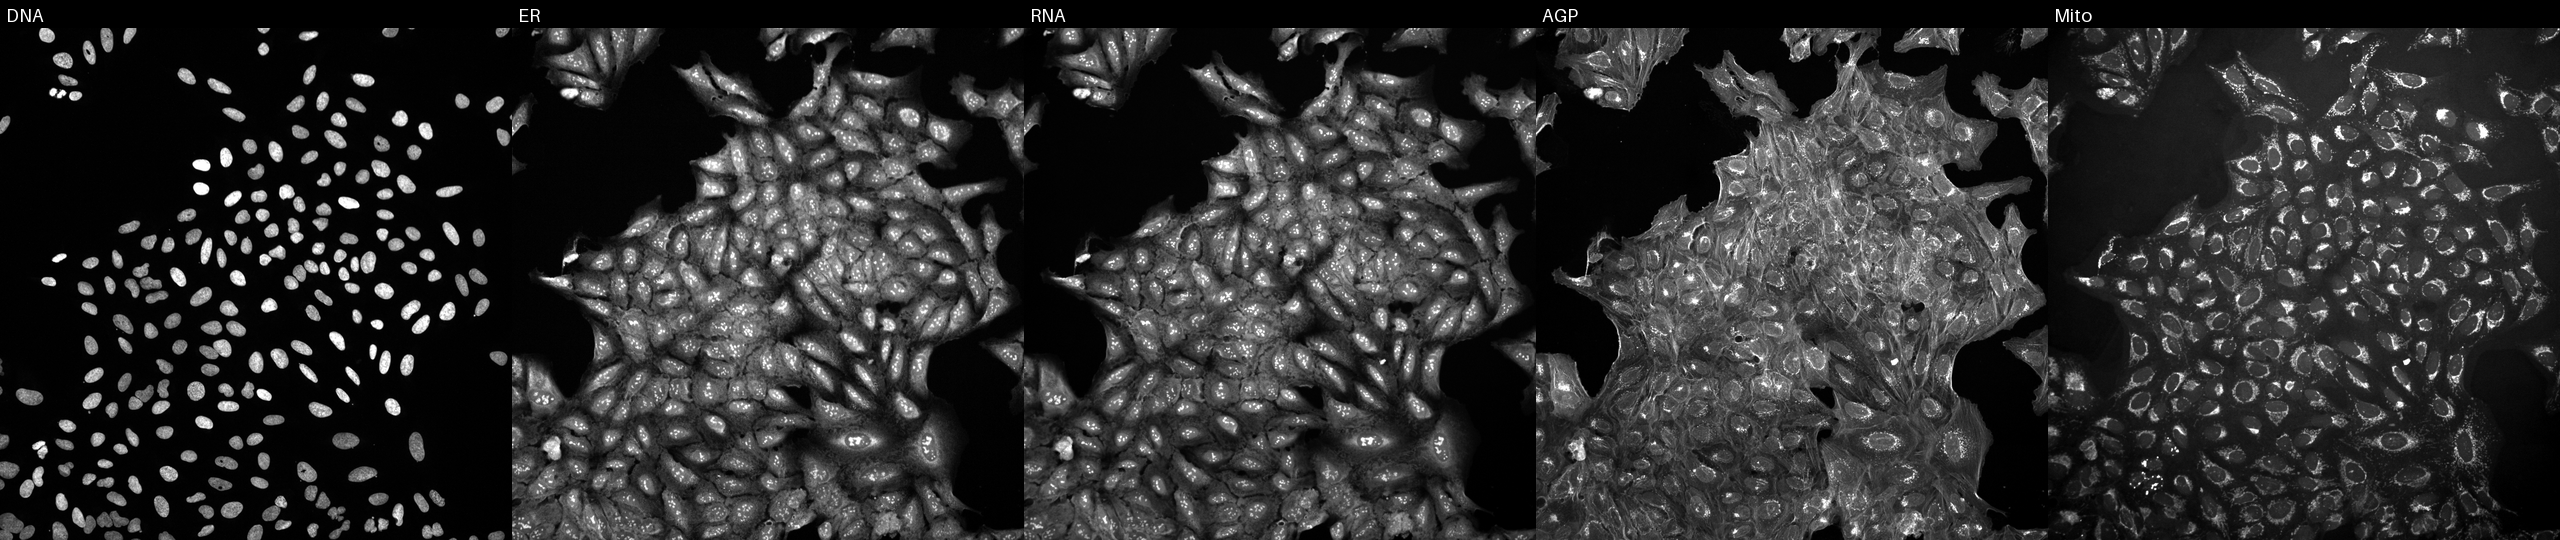
Five-channel Cell Painting image of U2OS cells treated with a small-molecule compound (InChIKey LCXDJSXLDVFKKN-UHFFFAOYSA-N) (JUMP id JCP2022_048637). Channels (left→right): DNA, ER, RNA, AGP, and Mito.